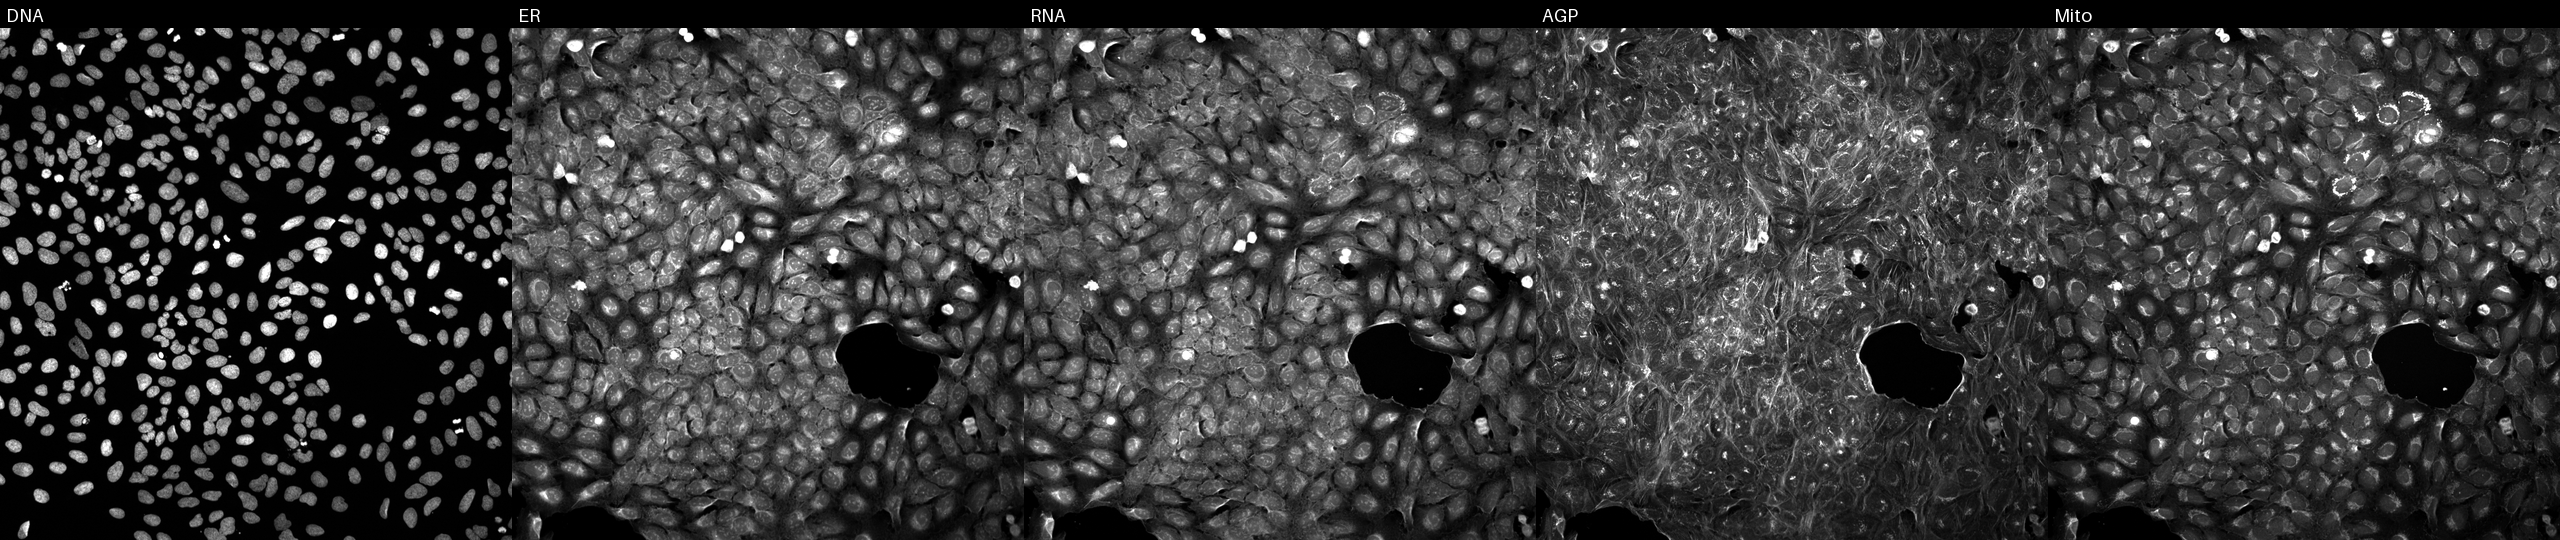
Five-channel Cell Painting image of U2OS cells exposed to a small-molecule compound (InChIKey QLJIQLRMABUNRW-UHFFFAOYSA-N) (JUMP id JCP2022_074210). Channels (left→right): DNA (nuclei); ER (endoplasmic reticulum); RNA (nucleoli and cytoplasmic RNA); AGP (actin cytoskeleton, Golgi, and plasma membrane); Mito (mitochondria).